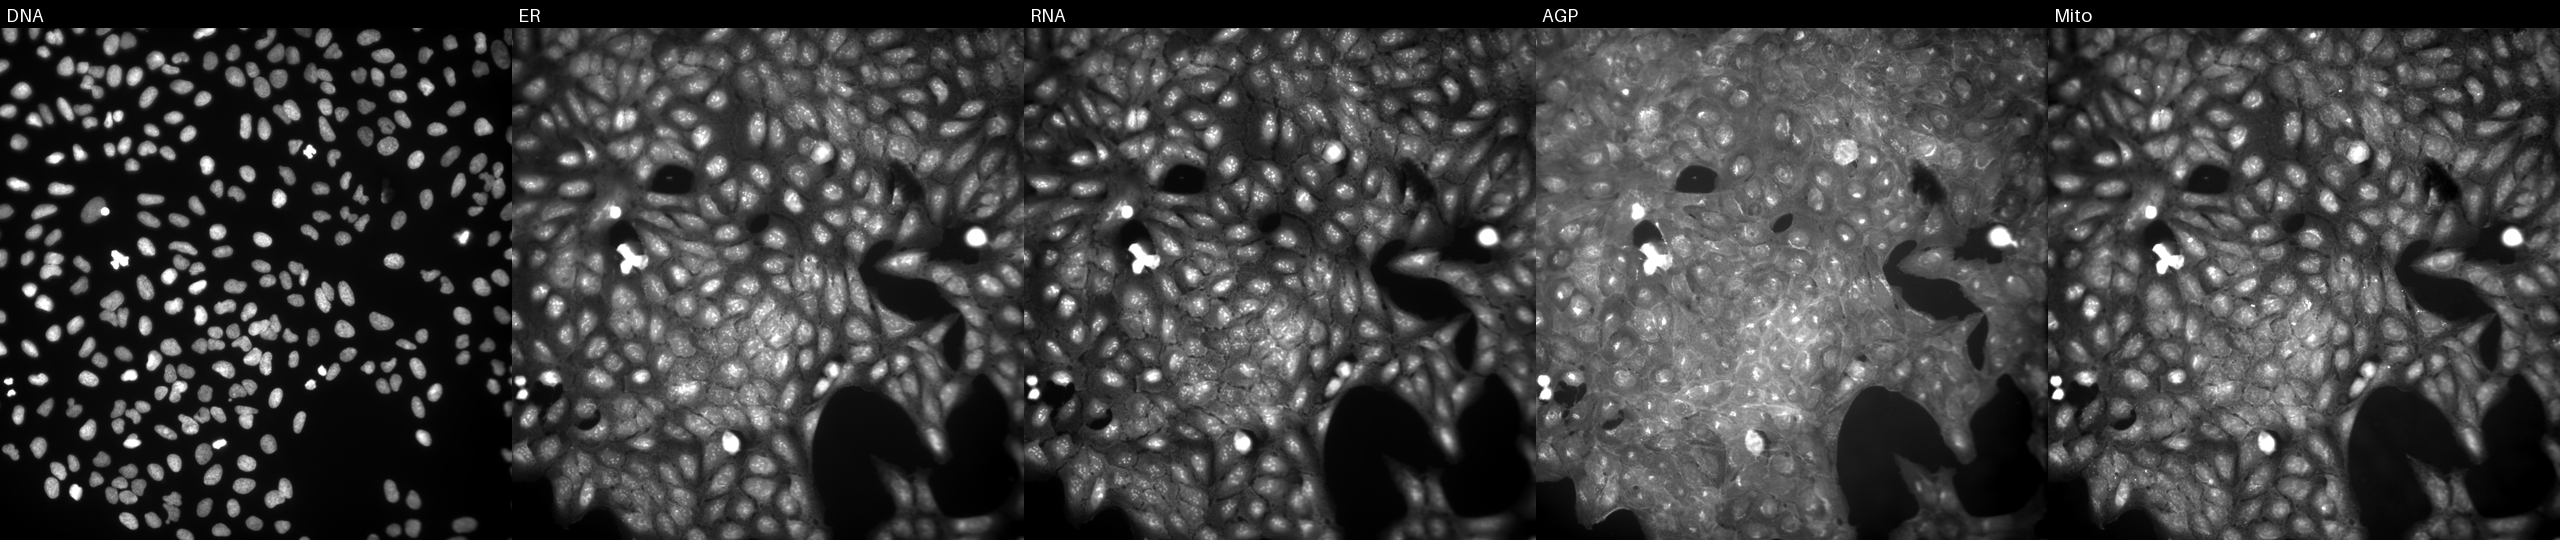
High-content fluorescence microscopy (Cell Painting). Cell line: U2OS. Perturbation: exposed to a small-molecule compound (InChIKey JVPBKODEQYWOKA-UHFFFAOYSA-N). From left to right: DNA, ER, RNA, AGP, and Mito.